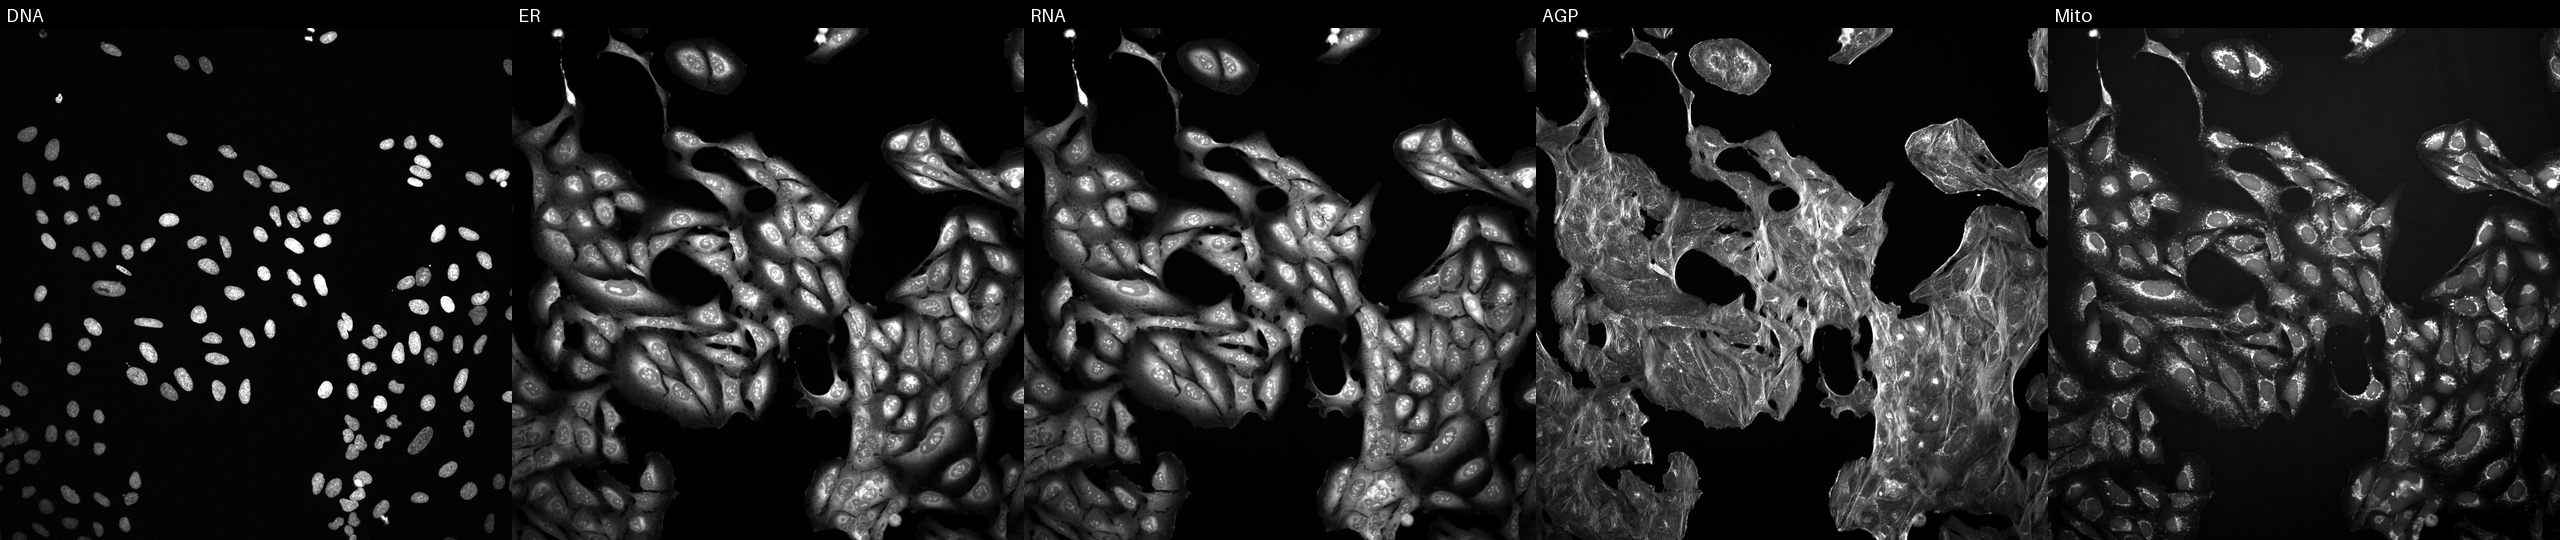
JUMP Cell Painting — TARGET2 plate. U2OS cells exposed to DMSO alone as a negative control. Channels (left→right): DNA, ER, RNA, AGP, and Mito.